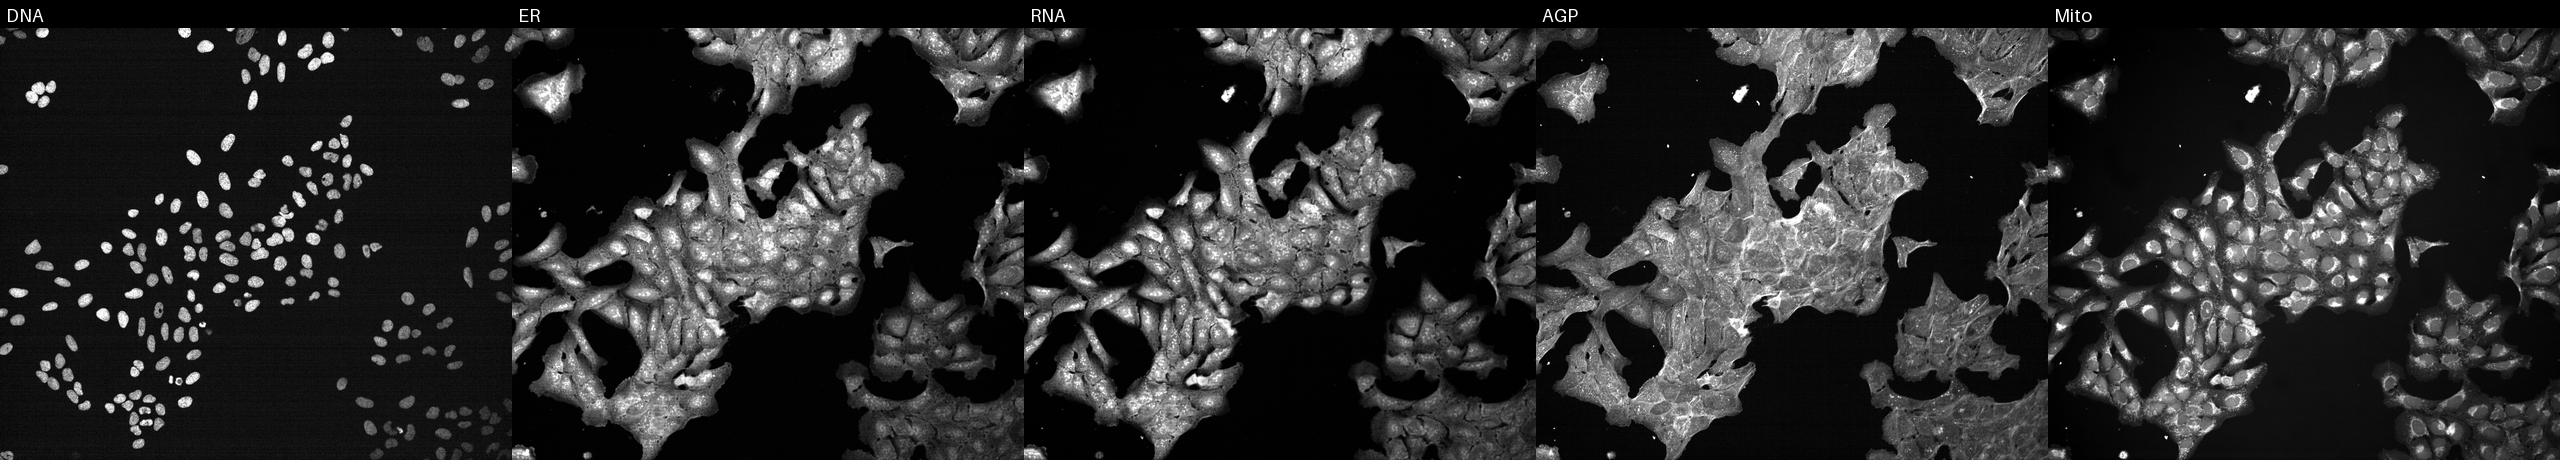
High-content fluorescence microscopy (Cell Painting). Cell line: U2OS. Perturbation: exposed to a small-molecule compound (InChIKey JBIMVDZLSHOPLA-UHFFFAOYSA-N) (JUMP id JCP2022_038675). Channels (left→right): Hoechst 33342, concanavalin A, SYTO 14, phalloidin and WGA, MitoTracker.